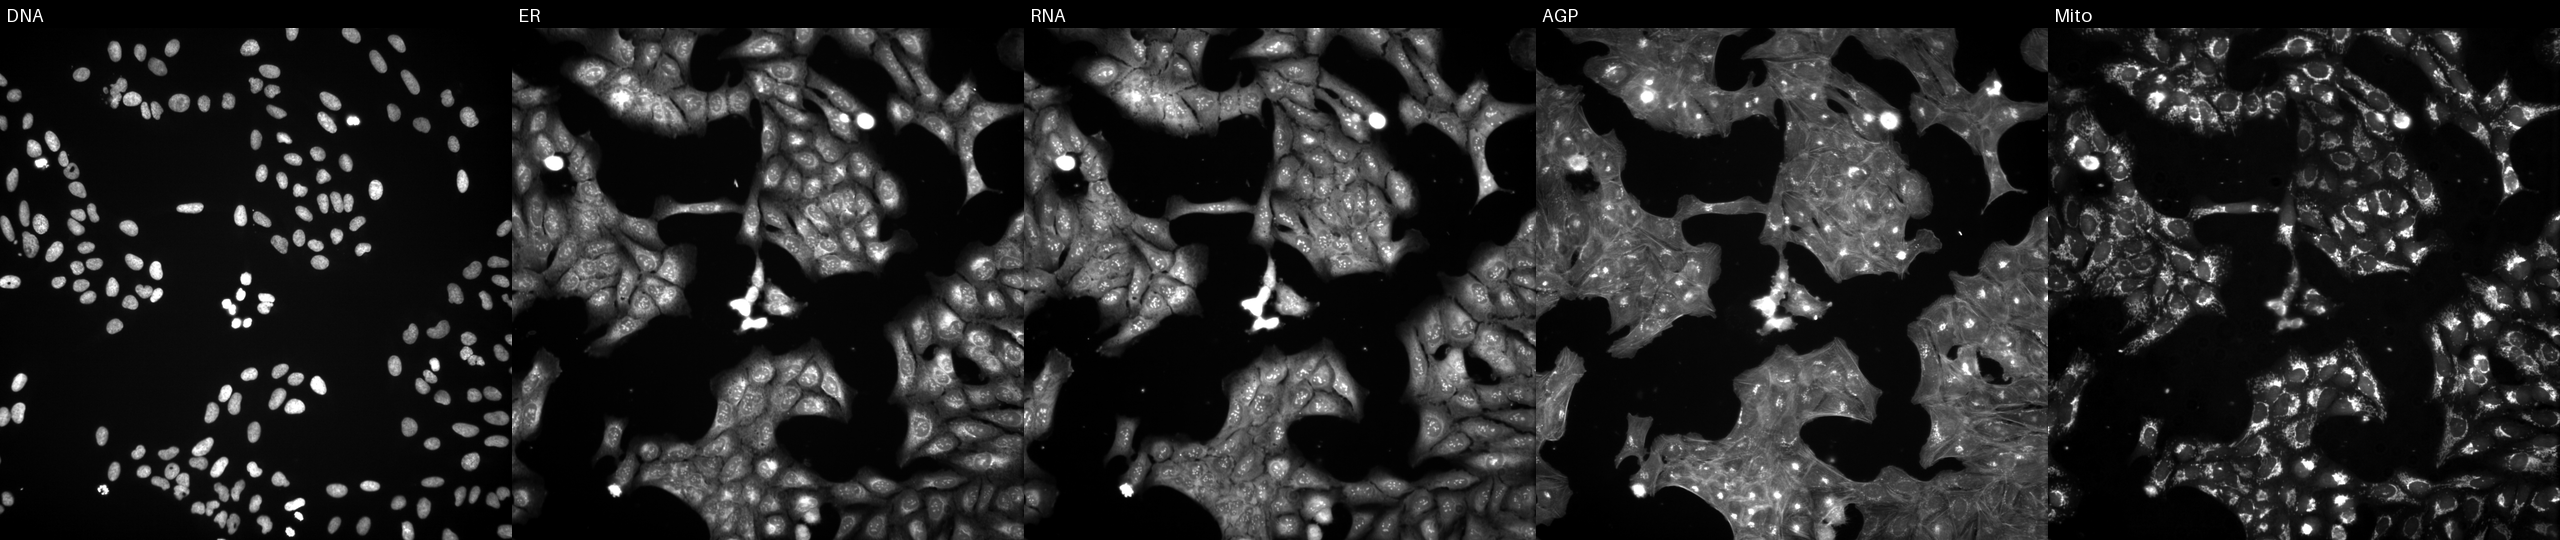
This image strip shows the five Cell Painting channels for a single field of U2OS cells perturbed with a small-molecule compound (JUMP id JCP2022_067533). From left to right: DNA, ER, RNA, AGP, and Mito.